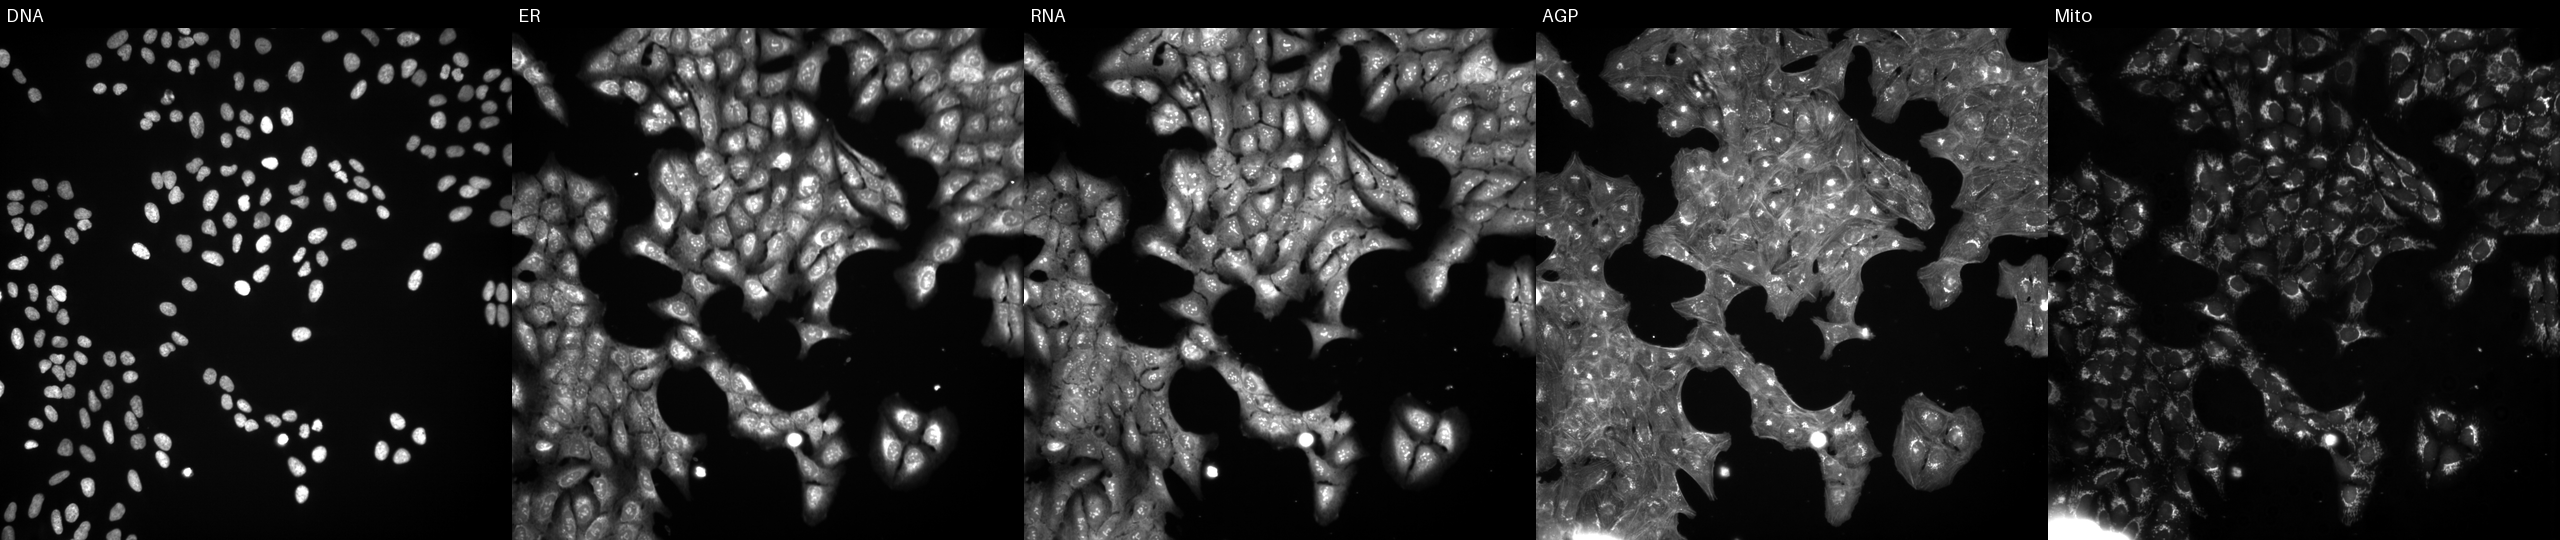
High-content fluorescence microscopy (Cell Painting). Cell line: U2OS. Perturbation: treated with a small-molecule compound (InChIKey ZSBBUQBGGQYDKM-UHFFFAOYSA-N) (JUMP id JCP2022_115330). Channels (left→right): DNA, ER, RNA, AGP, and Mito.